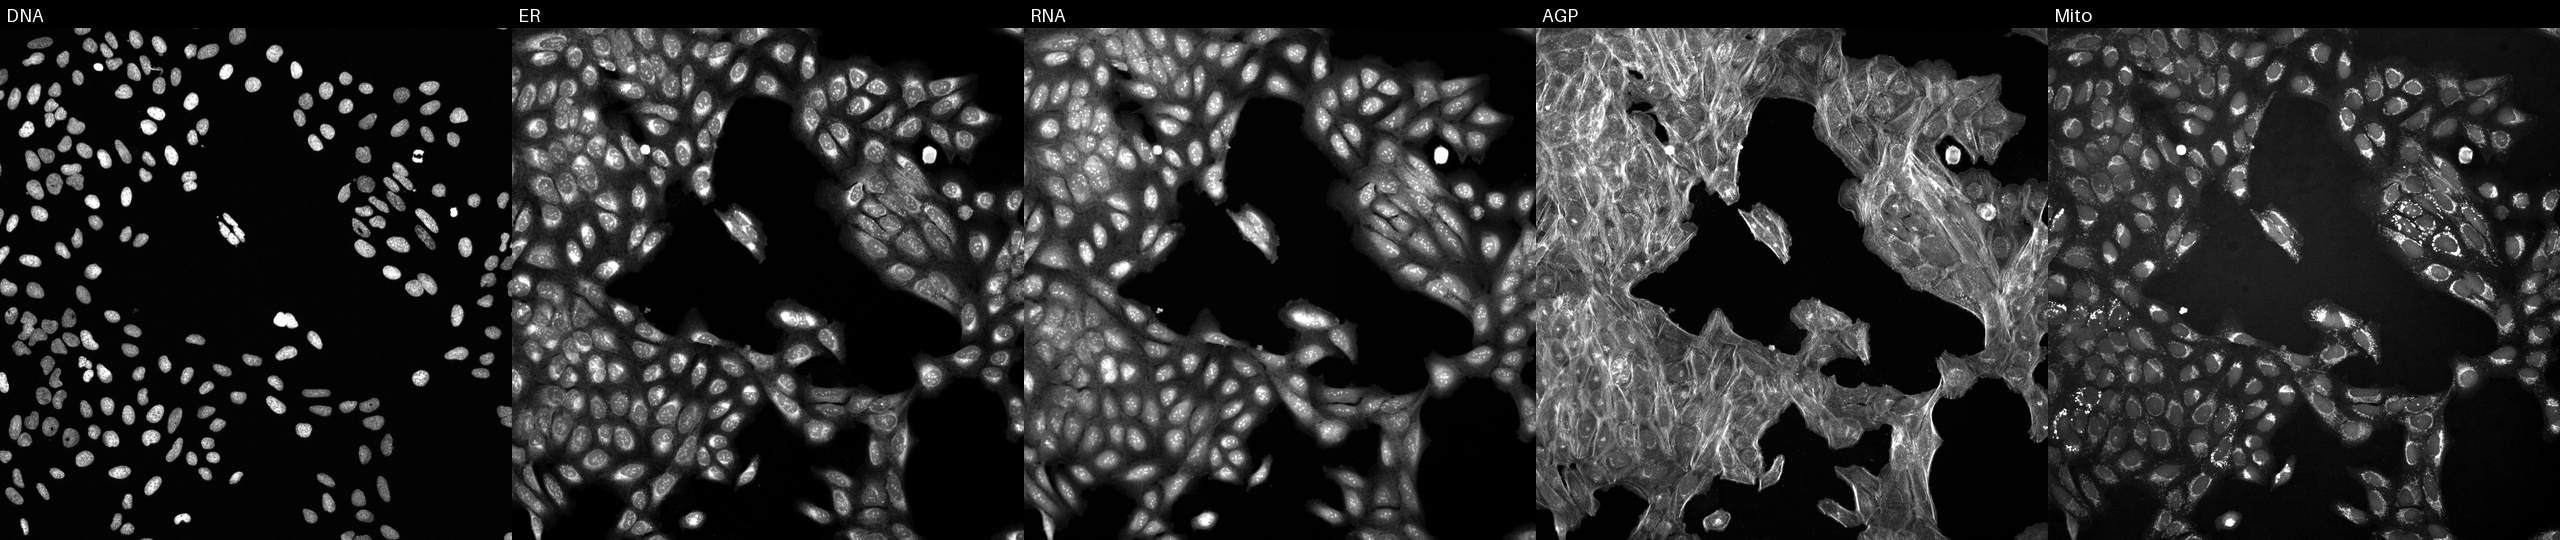
This image strip shows the five Cell Painting channels for a single field of U2OS cells exposed to a small-molecule compound (InChIKey JFHCYSKFEBTYRZ-UHFFFAOYSA-N) (JUMP id JCP2022_039392). The five panels, left to right, show Hoechst 33342, concanavalin A, SYTO 14, phalloidin and WGA, MitoTracker.